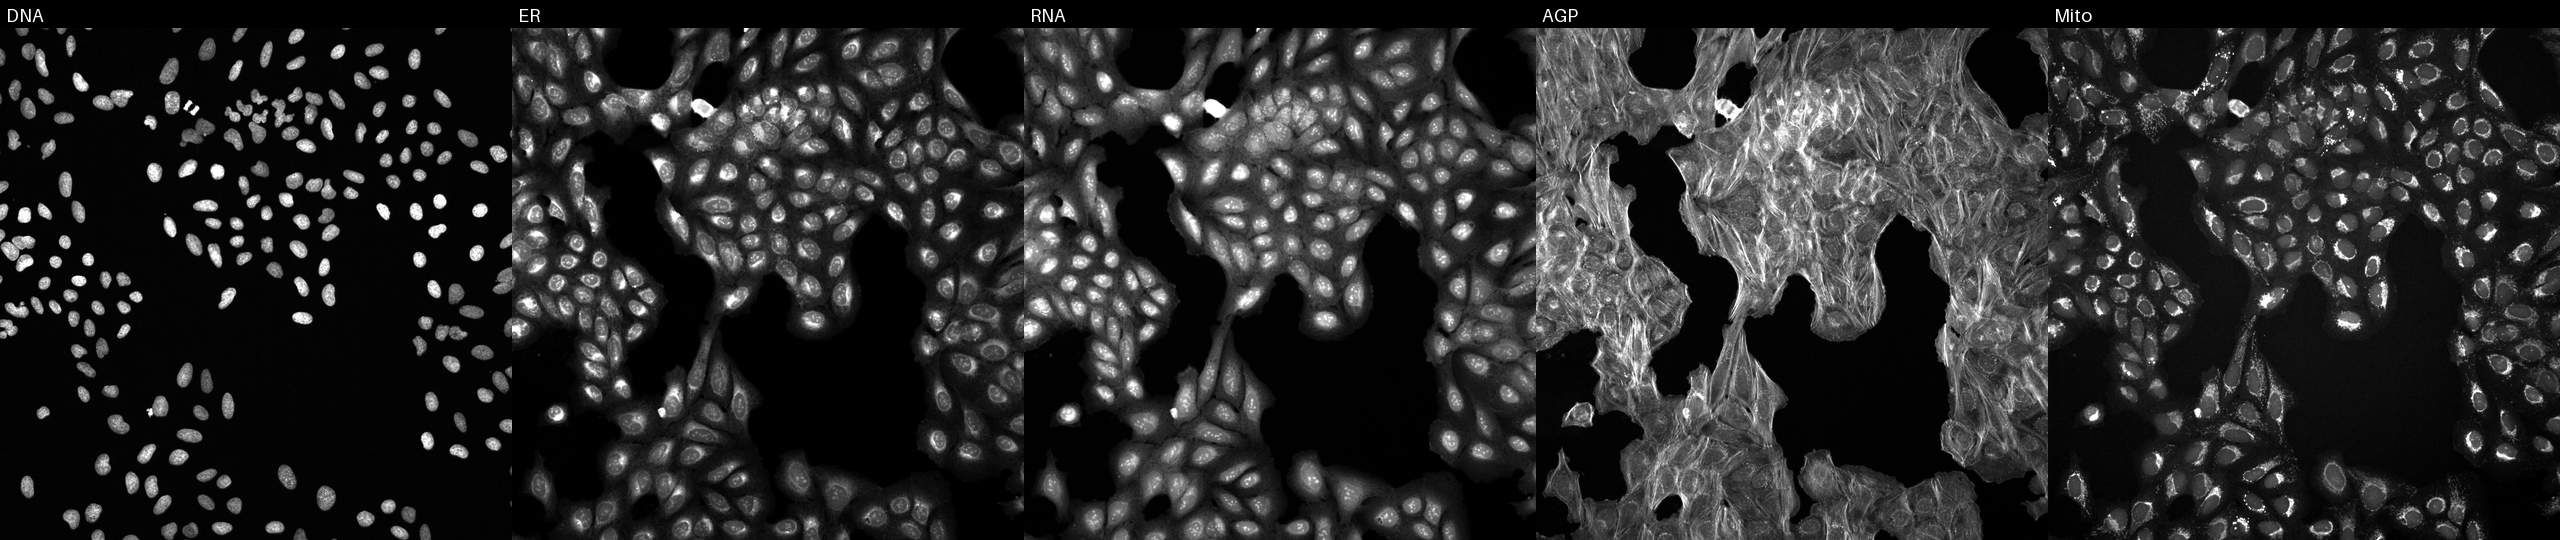
U2OS cells, Cell Painting assay, perturbed with a small-molecule compound (InChIKey XXRCUYVCPSWGCC-UHFFFAOYSA-N) (JUMP id JCP2022_106722). Panels show, left to right, DNA, ER, RNA, AGP, and Mito. Each panel is percentile-stretched 16-bit fluorescence.